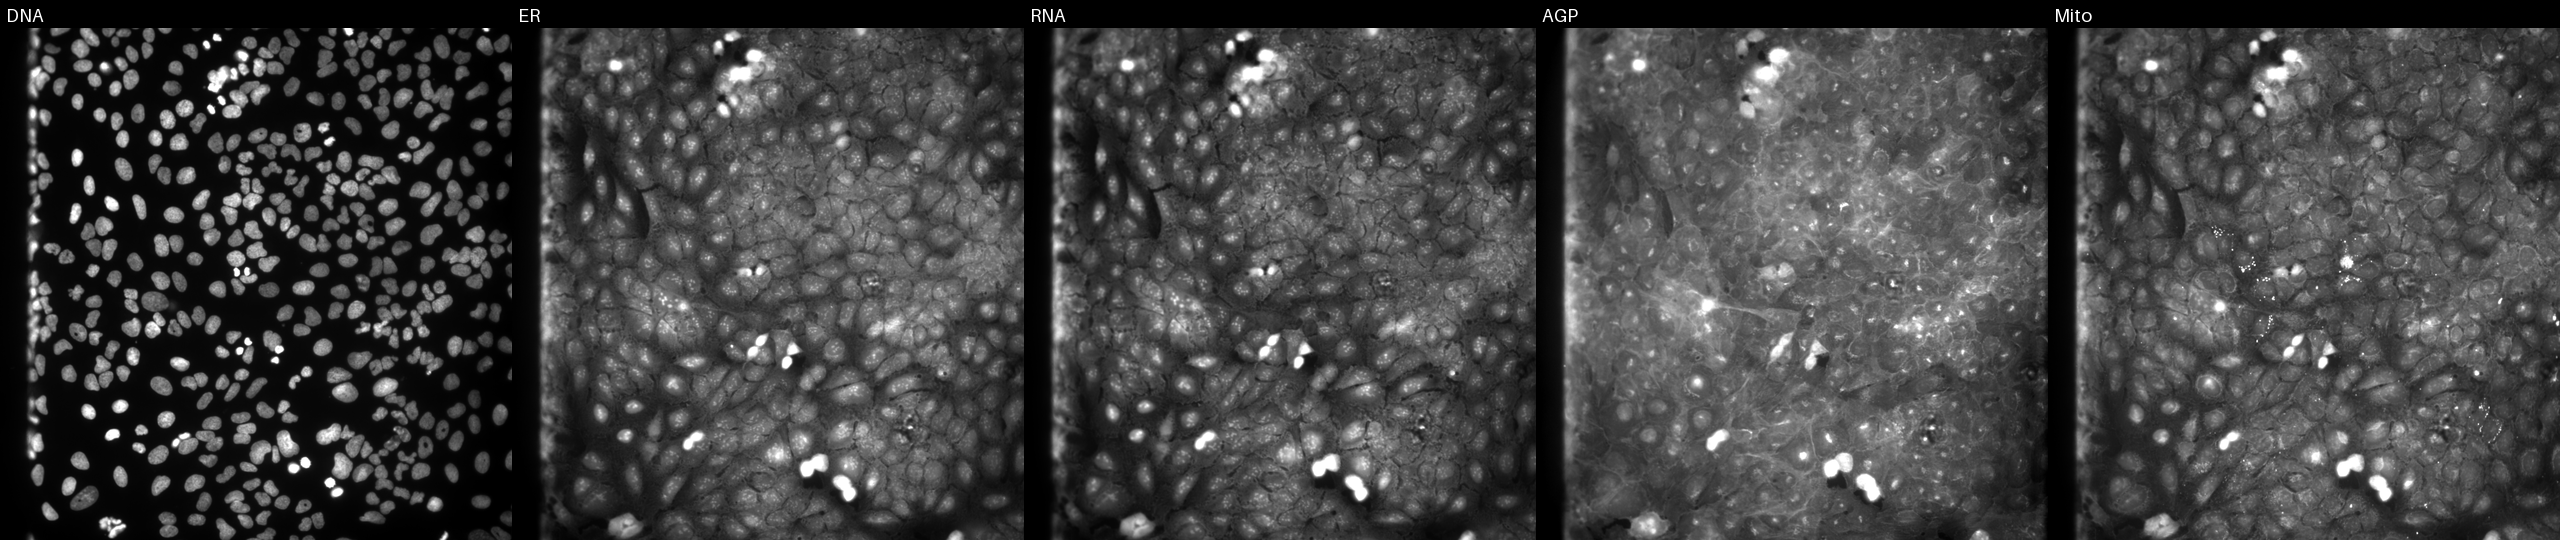
High-content fluorescence microscopy (Cell Painting). Cell line: U2OS. Perturbation: perturbed with a small-molecule compound (JUMP id JCP2022_016068). Panels show, left to right, DNA (nuclei); ER (endoplasmic reticulum); RNA (nucleoli and cytoplasmic RNA); AGP (actin cytoskeleton, Golgi, and plasma membrane); Mito (mitochondria).